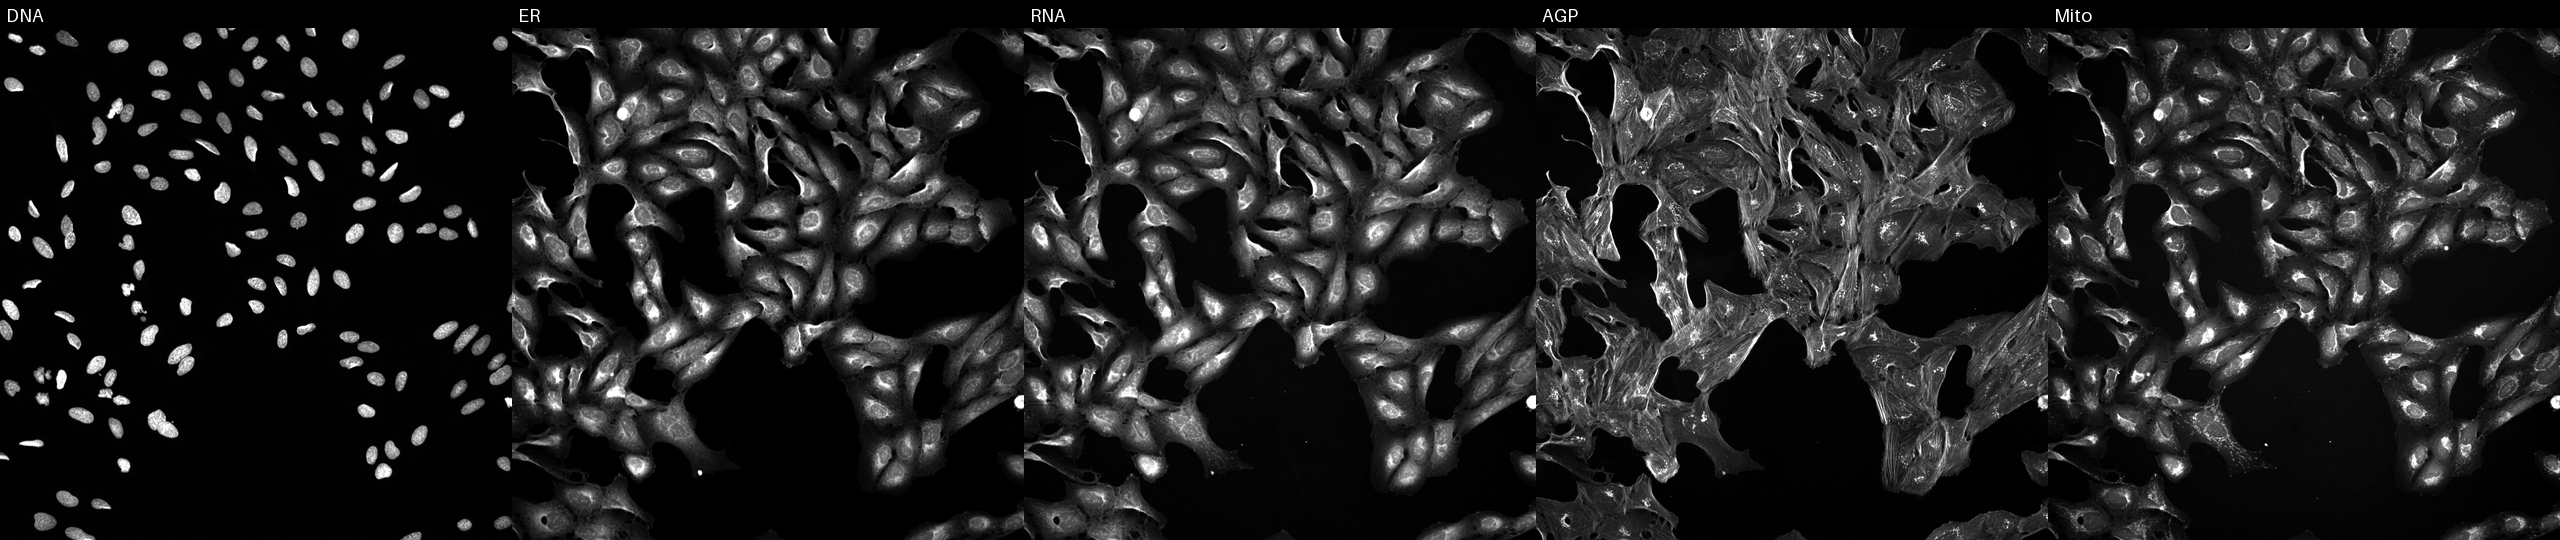
JUMP Cell Painting — TARGET2 plate. U2OS cells treated with a small-molecule compound (InChIKey AYCPARAPKDAOEN-UHFFFAOYSA-N). Panels show, left to right, Hoechst 33342, concanavalin A, SYTO 14, phalloidin and WGA, MitoTracker. Source 5, plate ACPJUM012, well H08.